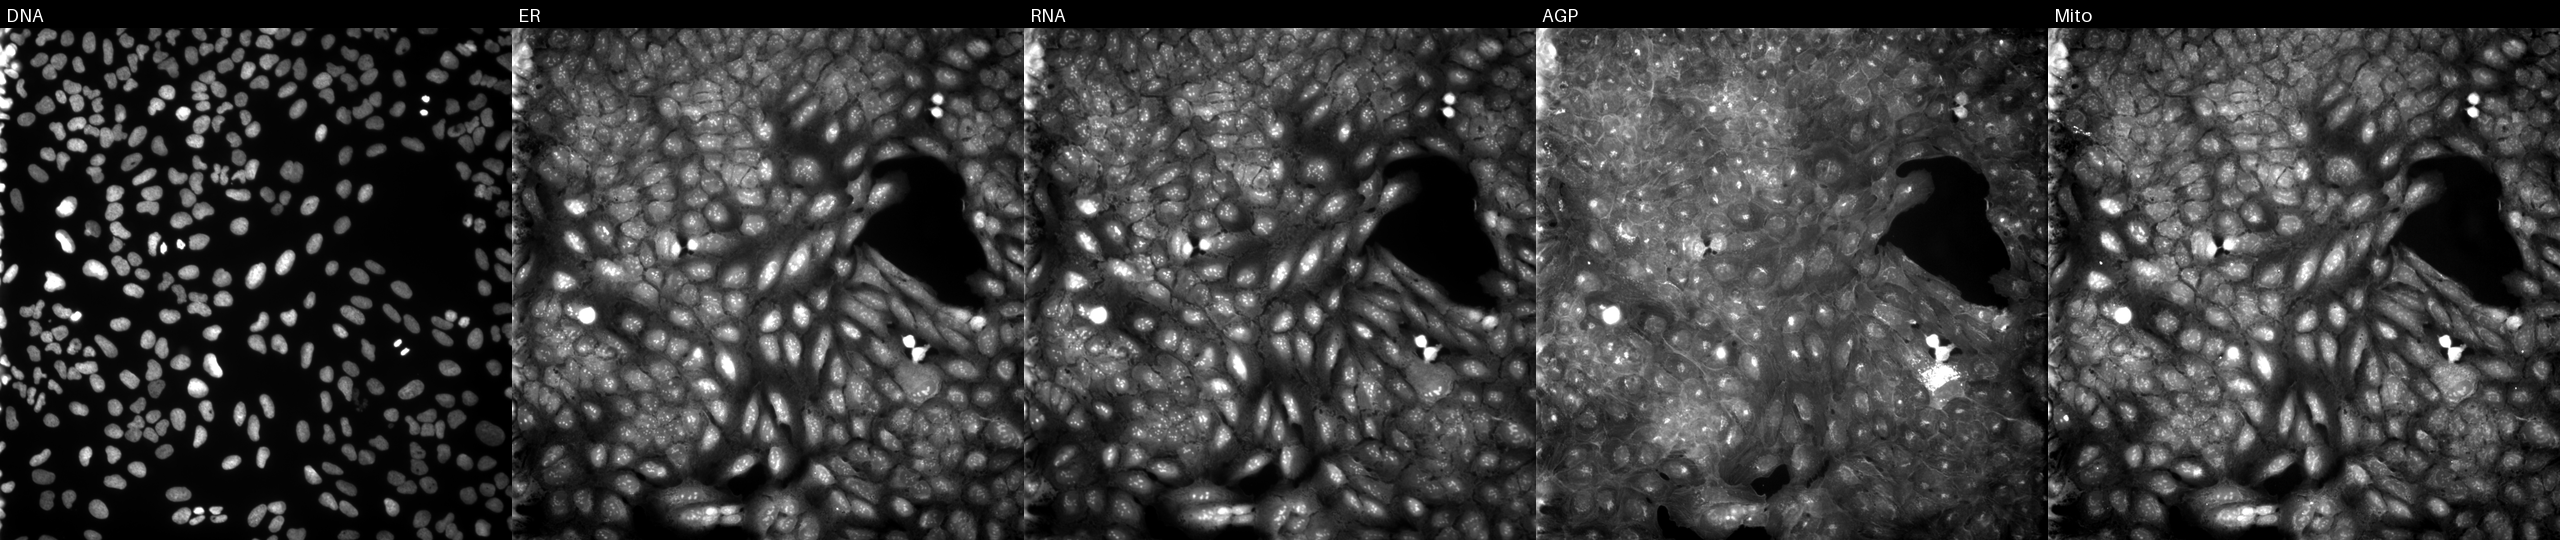
U2OS cells, Cell Painting assay, exposed to a small-molecule compound (InChIKey MYVGHDCBGHLCNI-UHFFFAOYSA-N). Channels (left→right): Hoechst 33342, concanavalin A, SYTO 14, phalloidin and WGA, MitoTracker. Each panel is percentile-stretched 16-bit fluorescence.